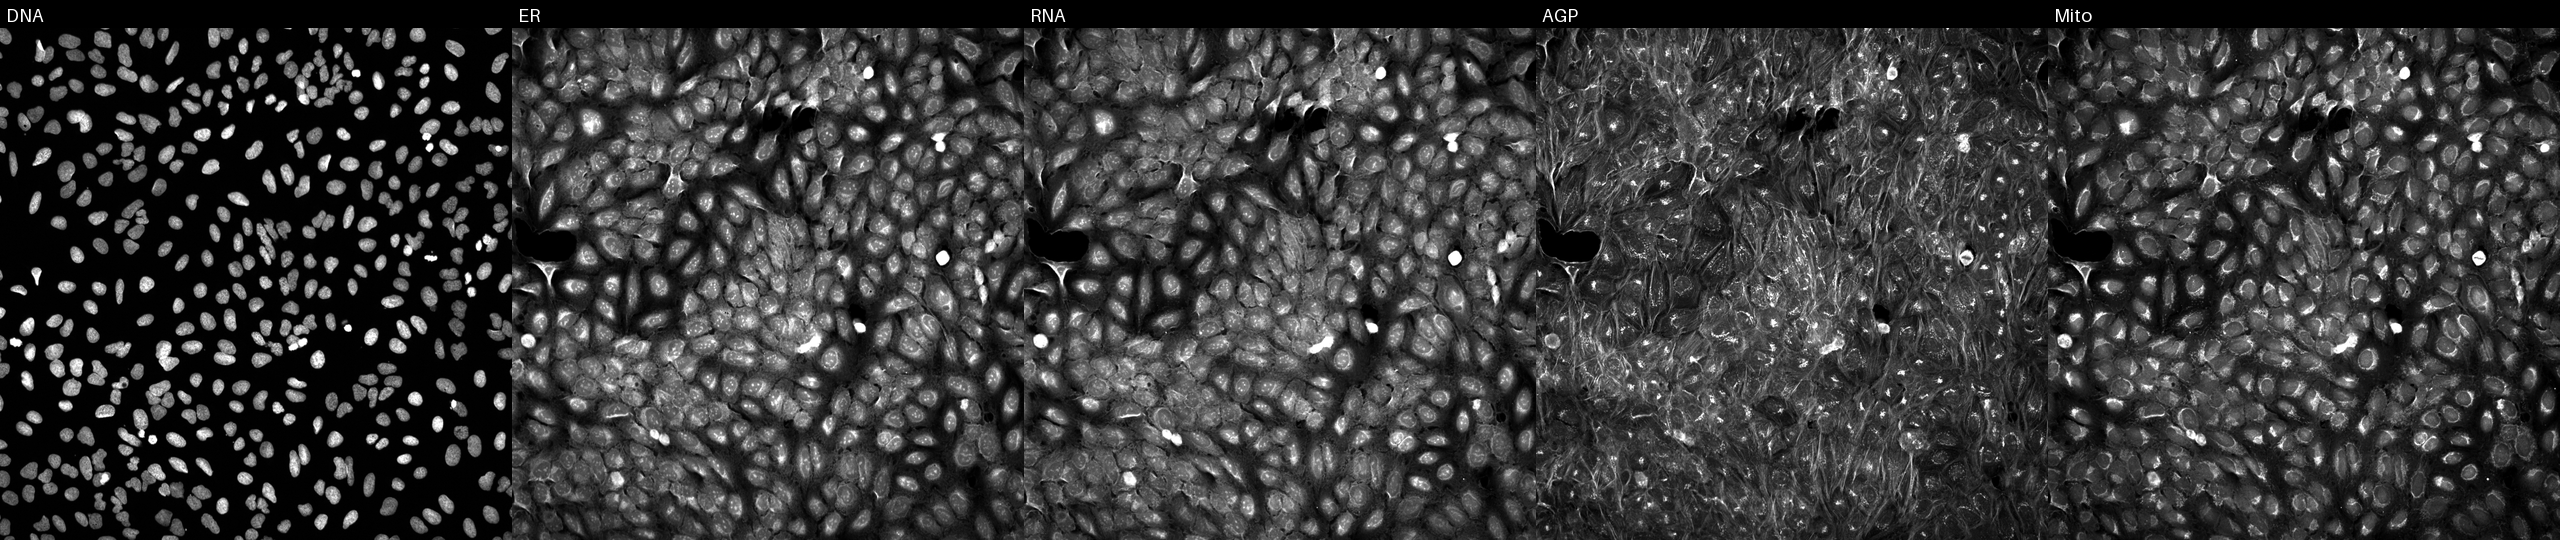
JUMP Cell Painting — COMPOUND plate. U2OS cells exposed to a small-molecule compound (InChIKey ZJJFHXPBJAATJK-UHFFFAOYSA-N) (JUMP id JCP2022_113696). From left to right: DNA (nuclei); ER (endoplasmic reticulum); RNA (nucleoli and cytoplasmic RNA); AGP (actin cytoskeleton, Golgi, and plasma membrane); Mito (mitochondria).